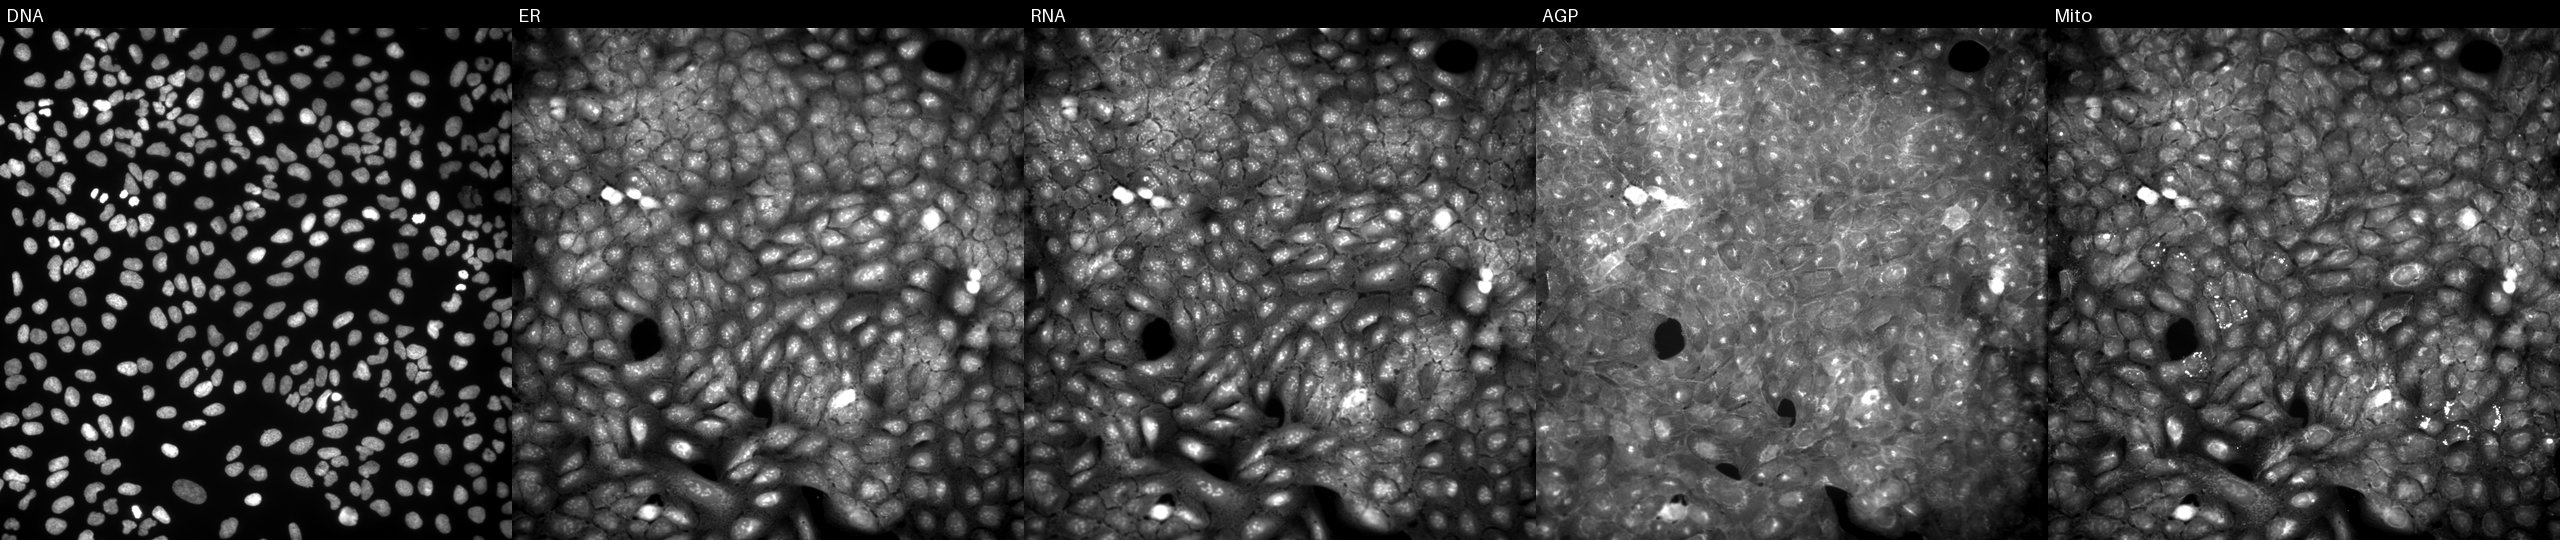
Five-channel Cell Painting image of U2OS cells perturbed with a small-molecule compound (InChIKey QPNLTFAIMDEYNK-UHFFFAOYSA-N) (JUMP id JCP2022_075033). Channels (left→right): Hoechst 33342, concanavalin A, SYTO 14, phalloidin and WGA, MitoTracker.